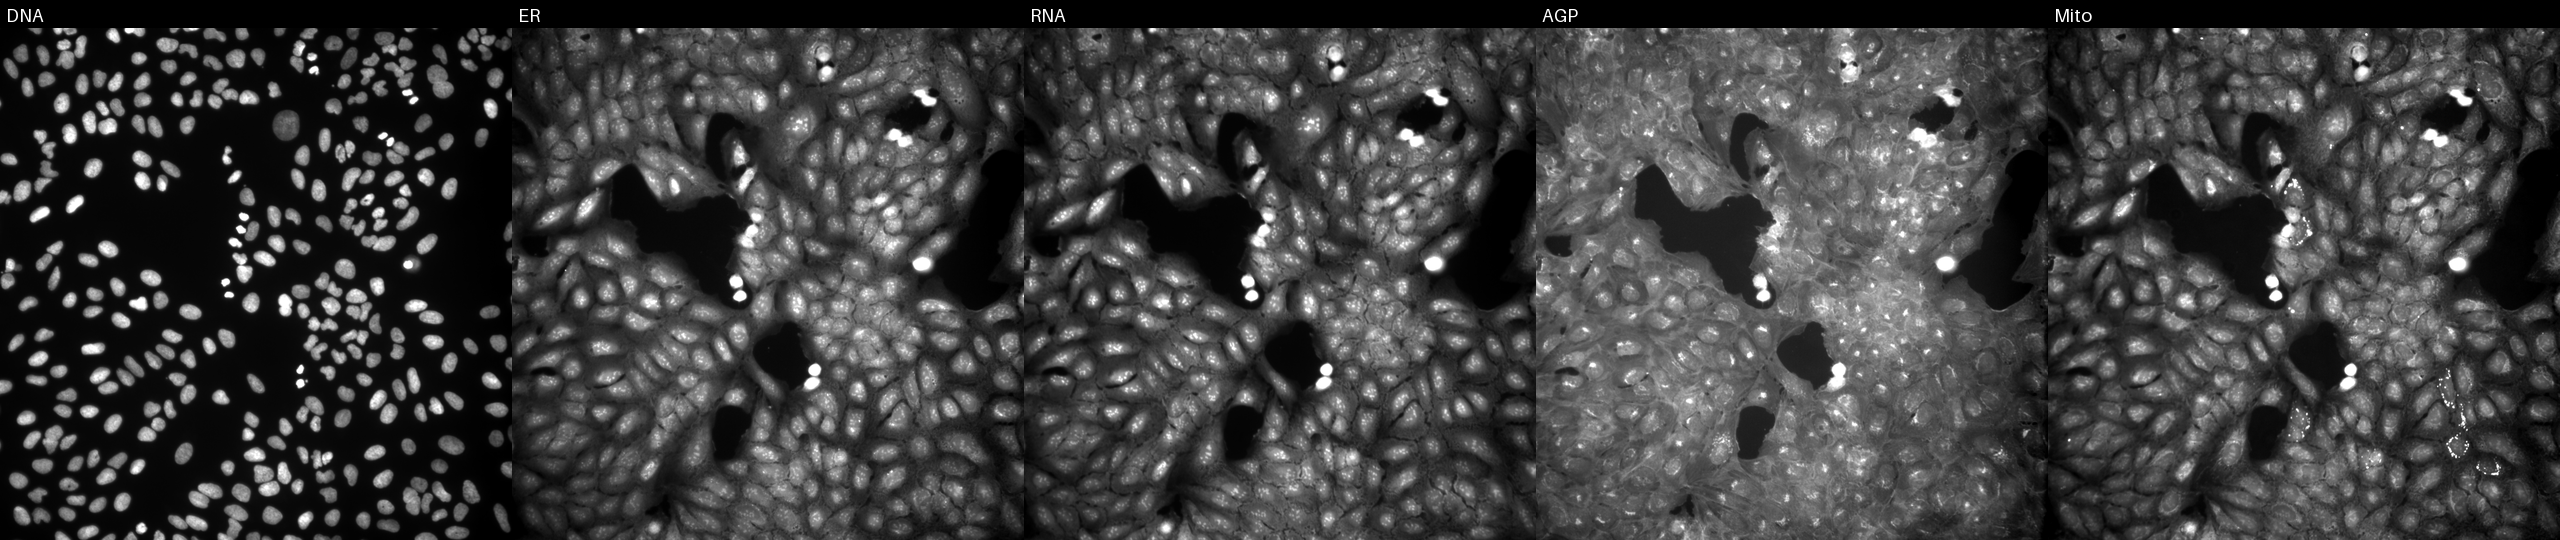
U2OS cells, Cell Painting assay, perturbed with a small-molecule compound (JUMP id JCP2022_000805). The five panels, left to right, show DNA, ER, RNA, AGP, and Mito. Each panel is percentile-stretched 16-bit fluorescence. Source 9, plate GR00003381, well C36.